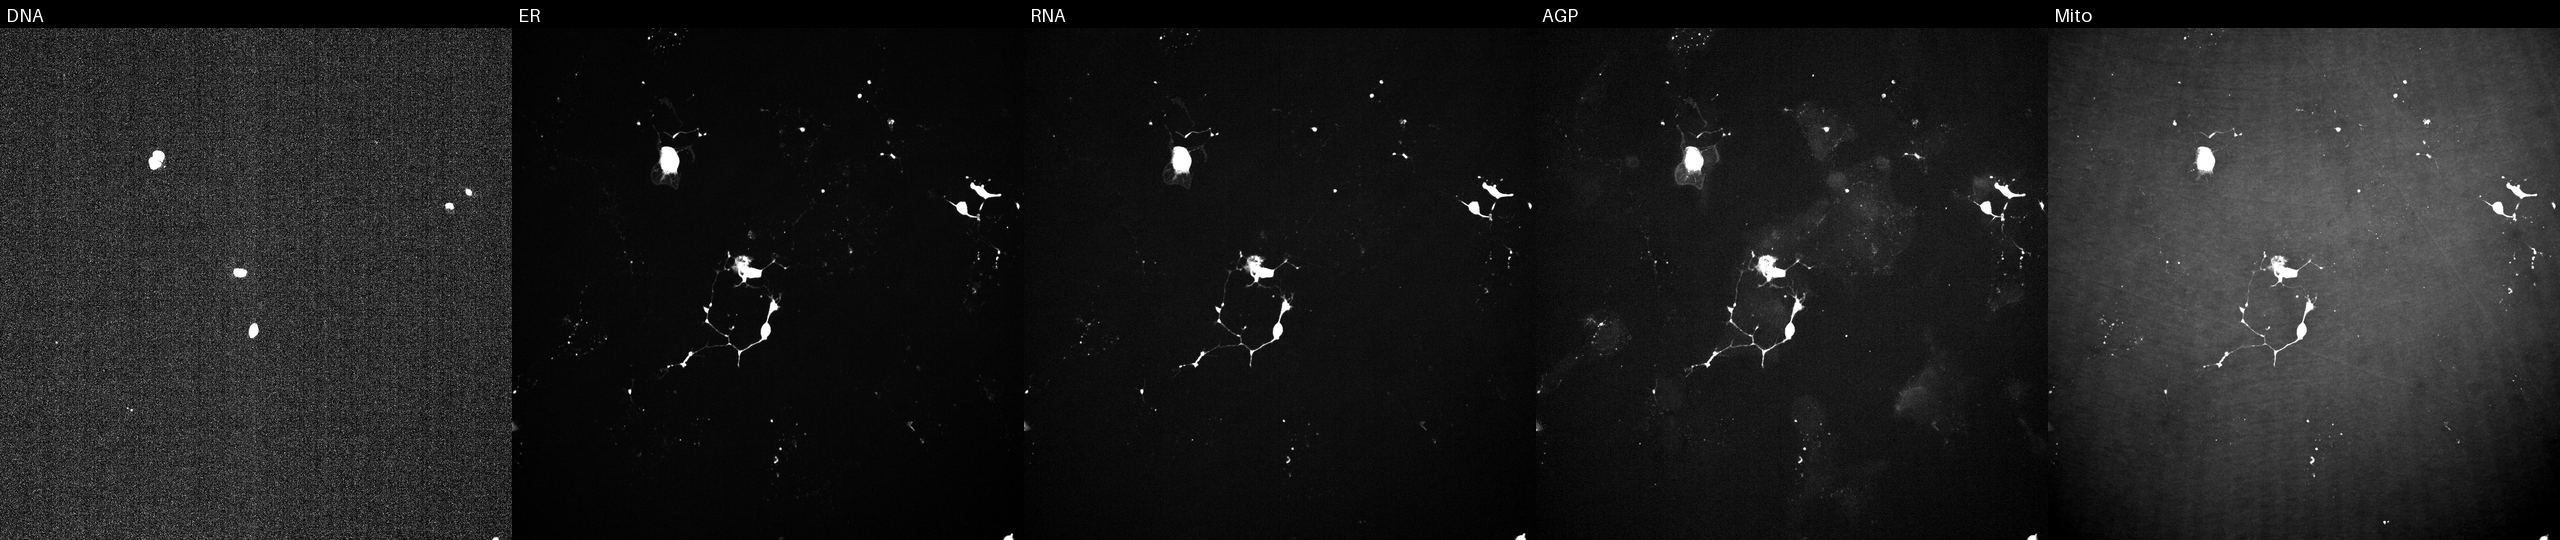
From left to right: DNA (nuclei); ER (endoplasmic reticulum); RNA (nucleoli and cytoplasmic RNA); AGP (actin cytoskeleton, Golgi, and plasma membrane); Mito (mitochondria). U2OS osteosarcoma cells perturbed with a small-molecule compound (InChIKey PBCZSGKMGDDXIJ-UHFFFAOYSA-N) (JUMP id JCP2022_067441). Cell Painting assay, JUMP-CP dataset.